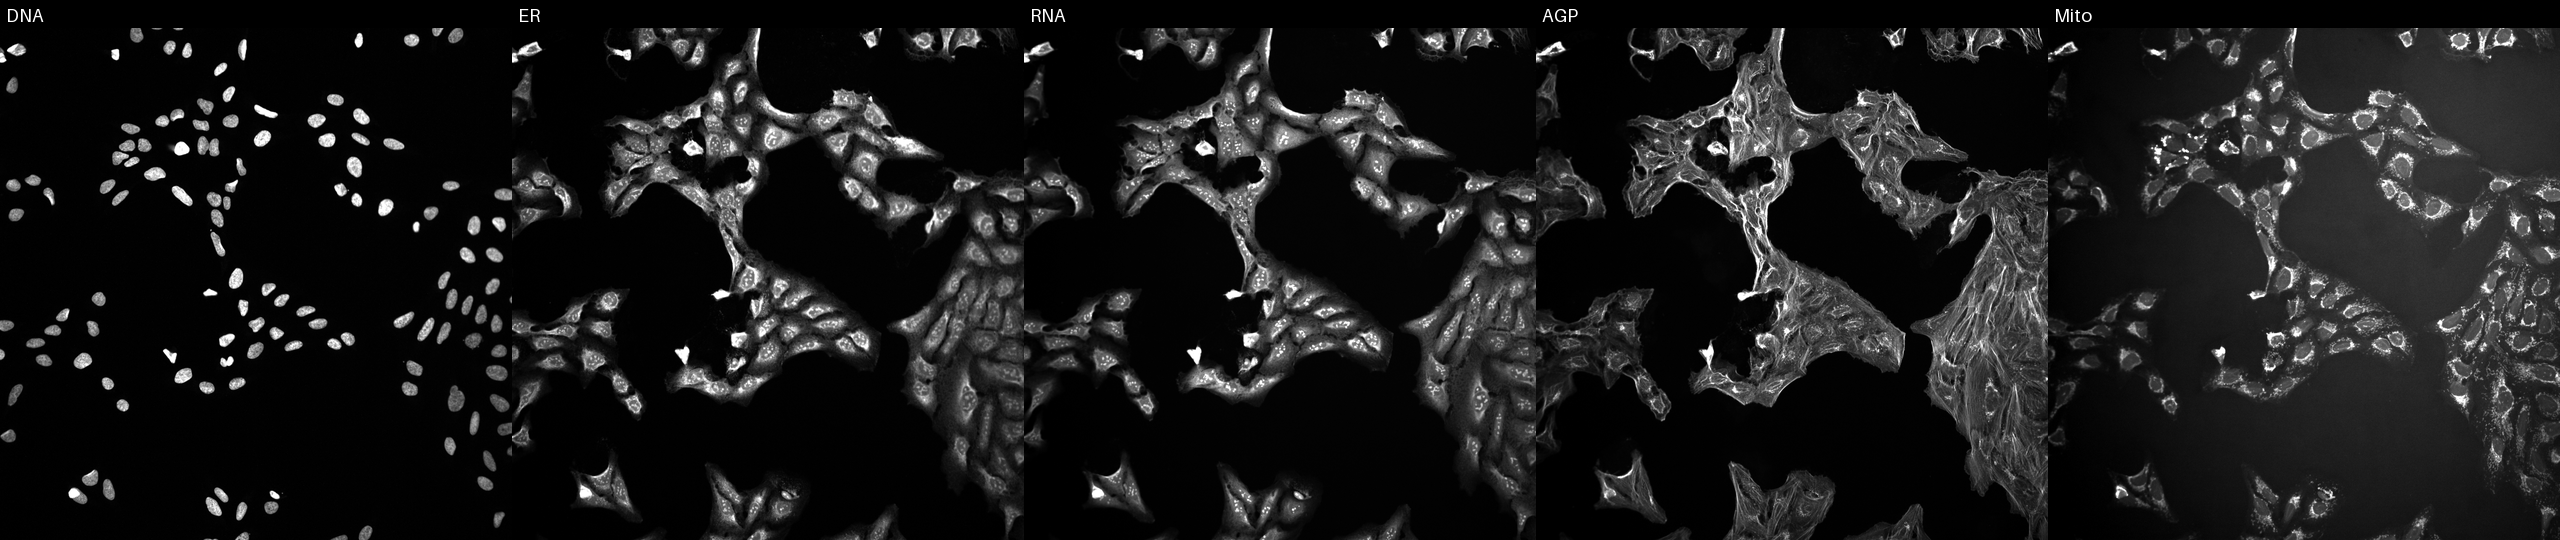
This image strip shows the five Cell Painting channels for a single field of U2OS cells perturbed with a small-molecule compound (InChIKey HULPONUAINYLQQ-UHFFFAOYSA-N) [SMILES: CC=C(C)C(=O)OC1C(C)=CC23C(=O)C(=CC(CO)C(O)C12O)C1C(CC3C)C1(C)C]. The five panels, left to right, show DNA (nuclei); ER (endoplasmic reticulum); RNA (nucleoli and cytoplasmic RNA); AGP (actin cytoskeleton, Golgi, and plasma membrane); Mito (mitochondria).